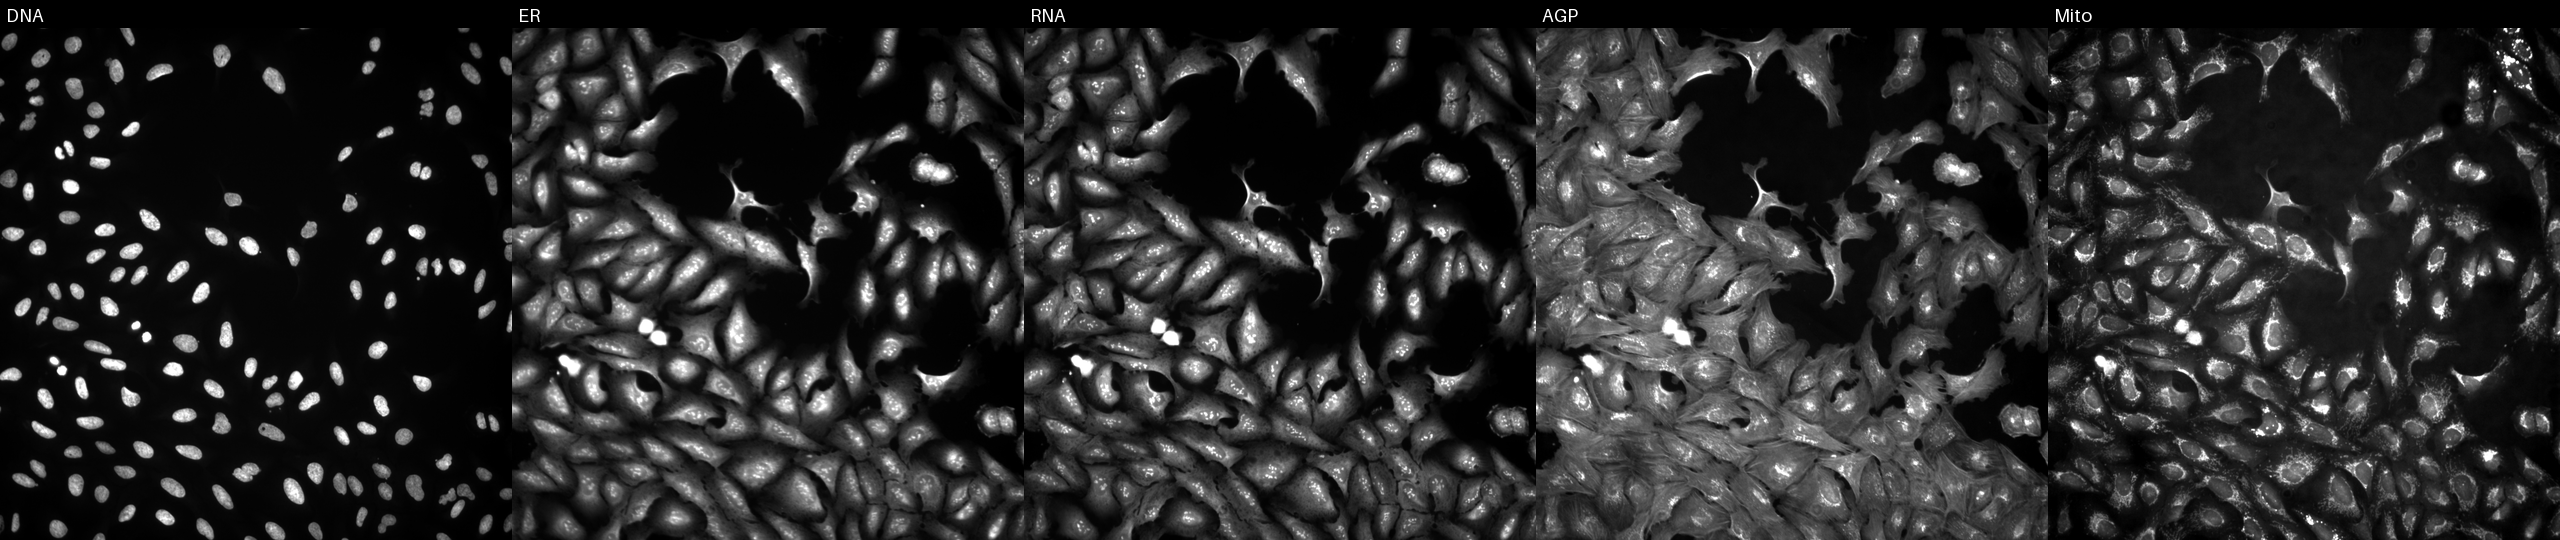
JUMP Cell Painting — ORF plate. U2OS cells overexpressing BET1 via ORF transduction. Panels show, left to right, DNA (nuclei); ER (endoplasmic reticulum); RNA (nucleoli and cytoplasmic RNA); AGP (actin cytoskeleton, Golgi, and plasma membrane); Mito (mitochondria).